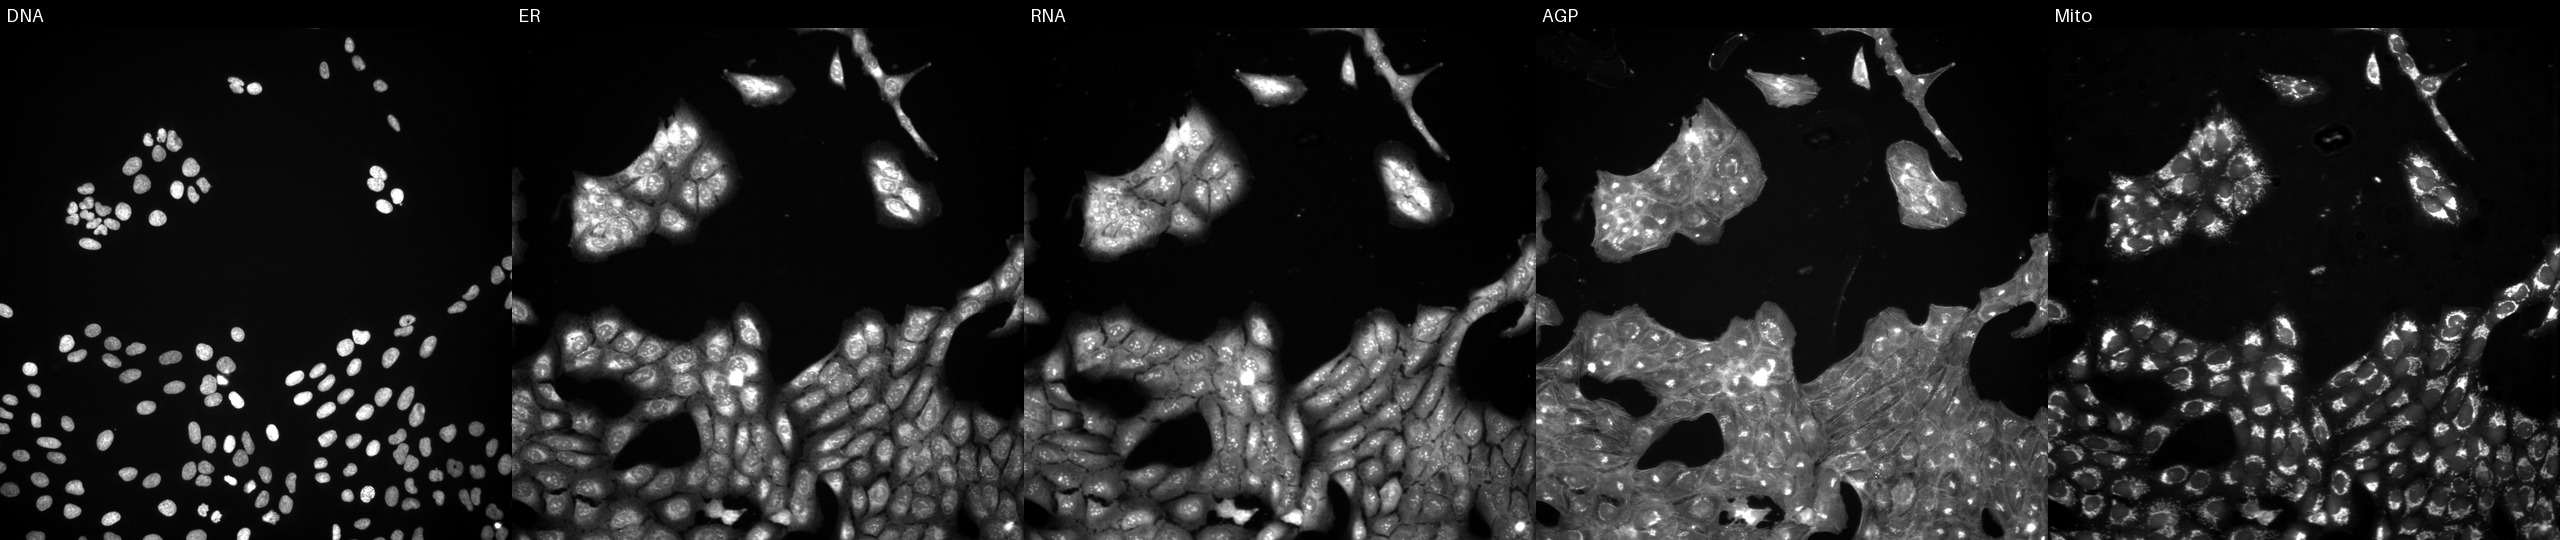
JUMP Cell Painting — COMPOUND plate. U2OS cells perturbed with a small-molecule compound (JUMP id JCP2022_014687). Panels show, left to right, DNA, ER, RNA, AGP, and Mito.